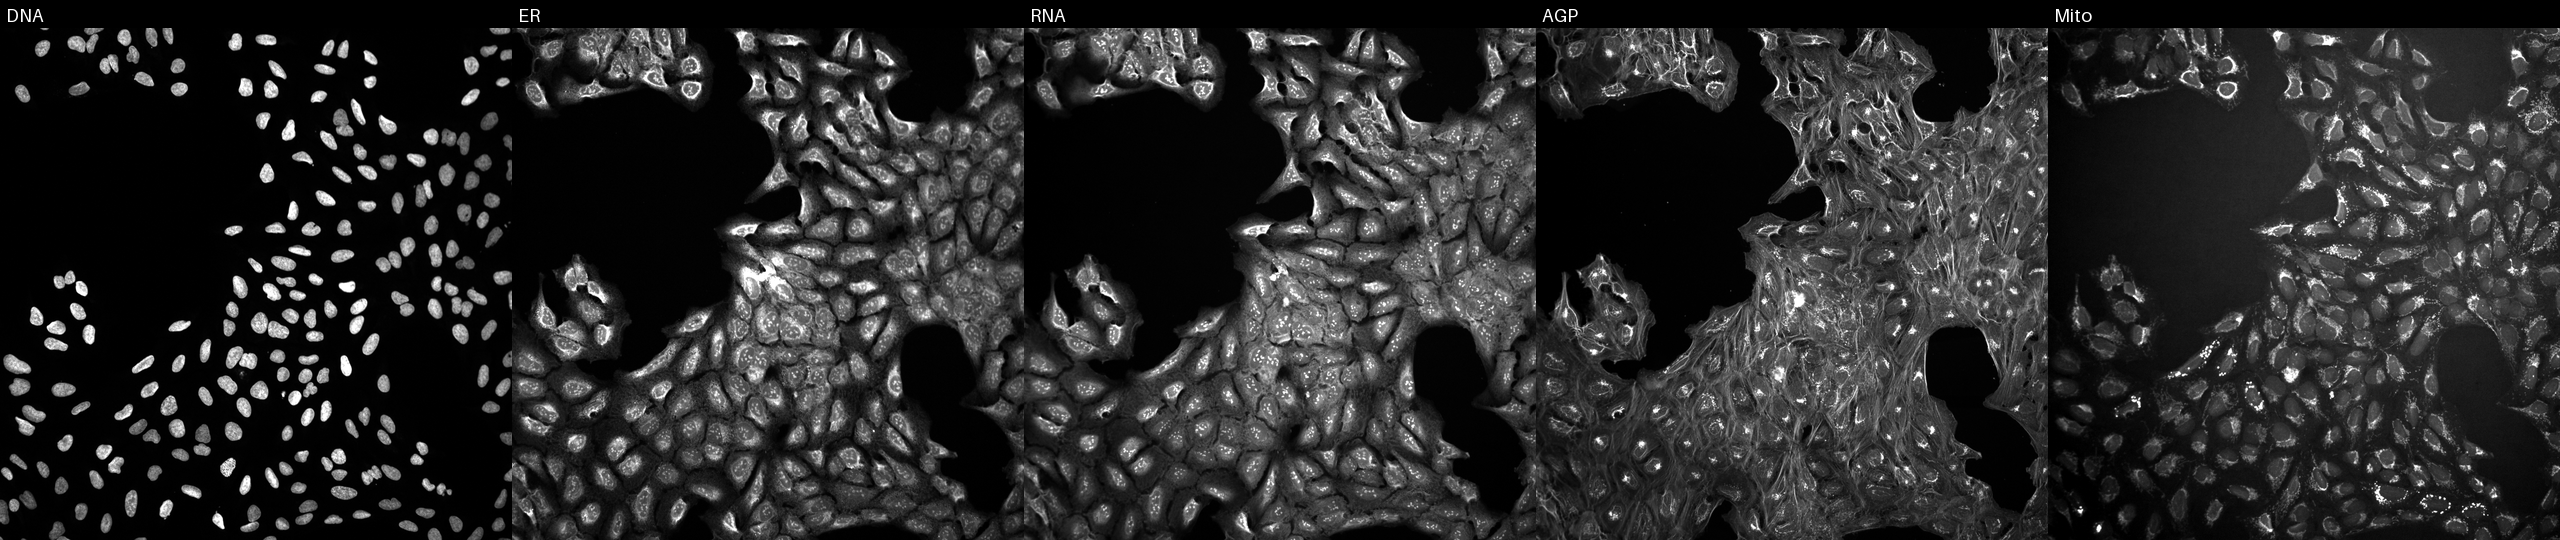
JUMP Cell Painting — COMPOUND plate. U2OS cells exposed to DMSO alone as a negative control (JUMP id JCP2022_033924). The five panels, left to right, show DNA, ER, RNA, AGP, and Mito. Source 10, plate Dest210531-152324, well C23.